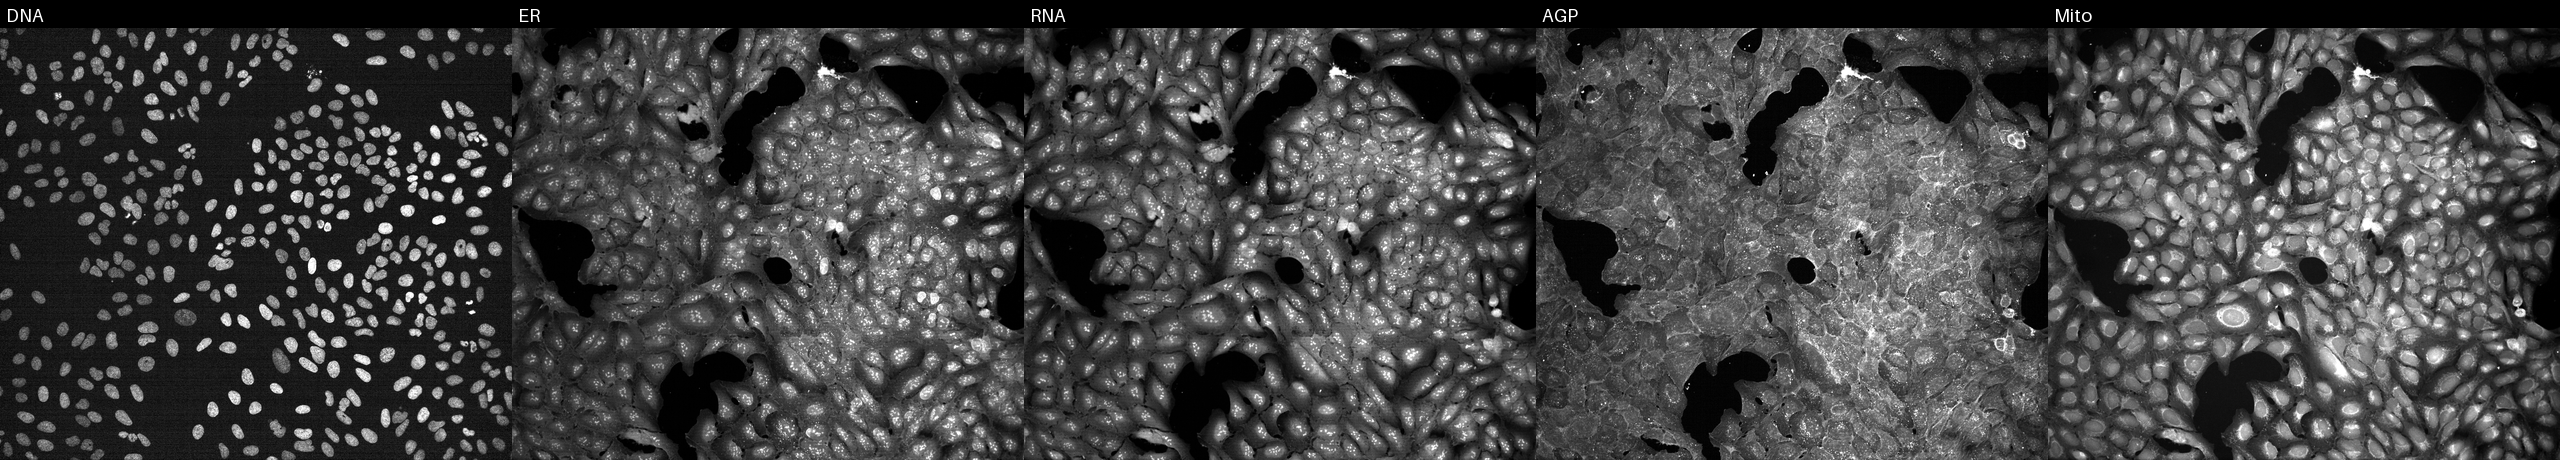
Panels show, left to right, DNA, ER, RNA, AGP, and Mito. U2OS osteosarcoma cells treated with a small-molecule compound (JUMP id JCP2022_068838). Cell Painting assay, JUMP-CP dataset.